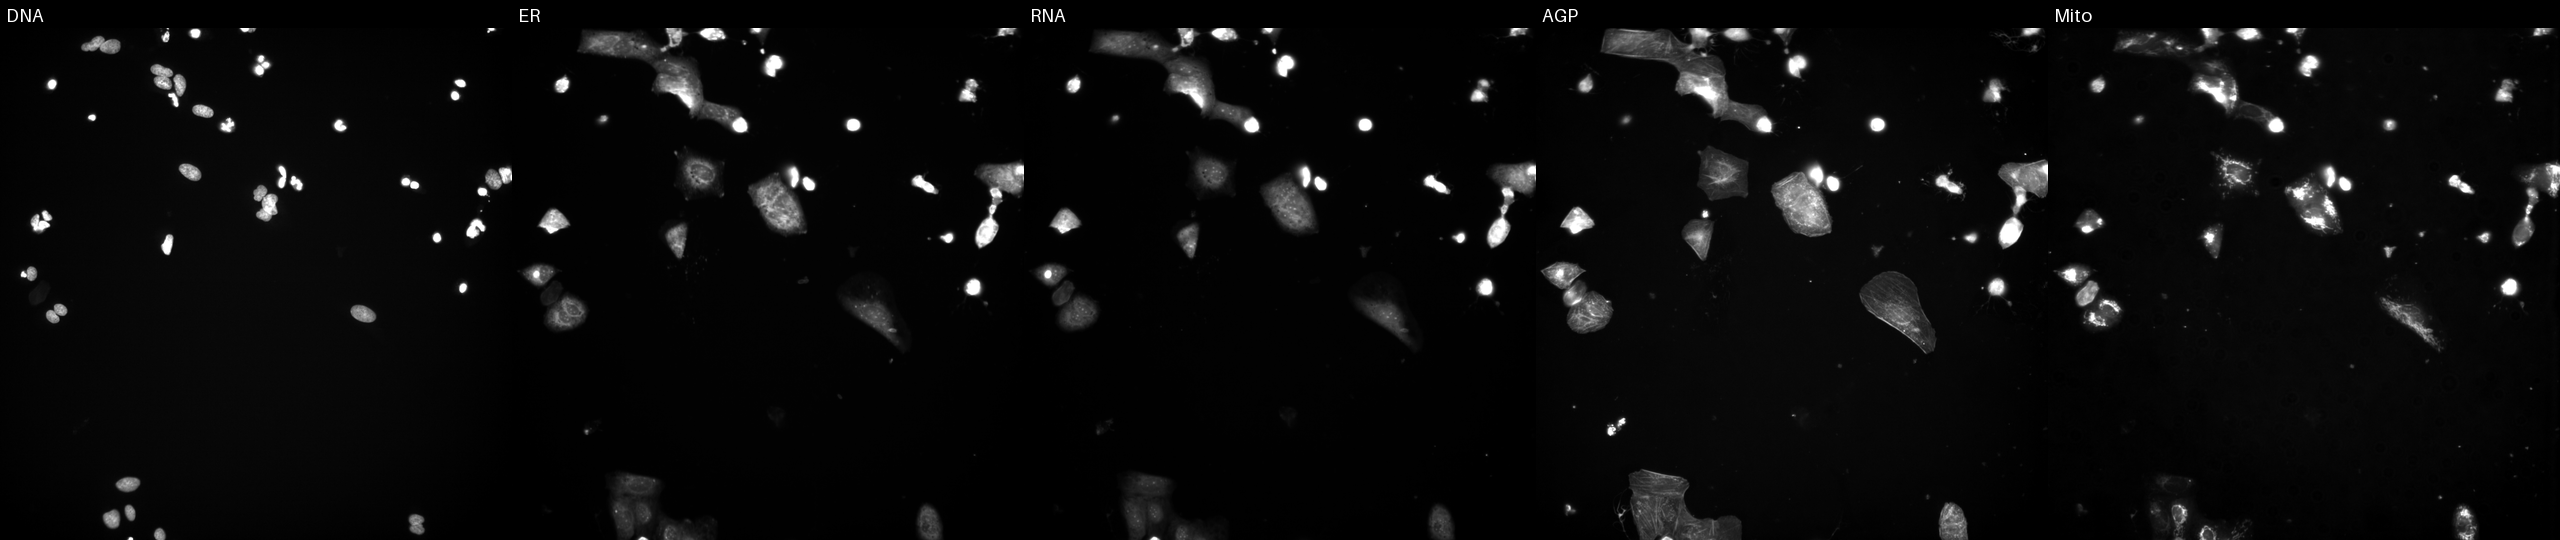
This image strip shows the five Cell Painting channels for a single field of U2OS cells treated with a small-molecule compound (InChIKey RVAQIUULWULRNW-UHFFFAOYSA-N). Channels (left→right): DNA, ER, RNA, AGP, and Mito.